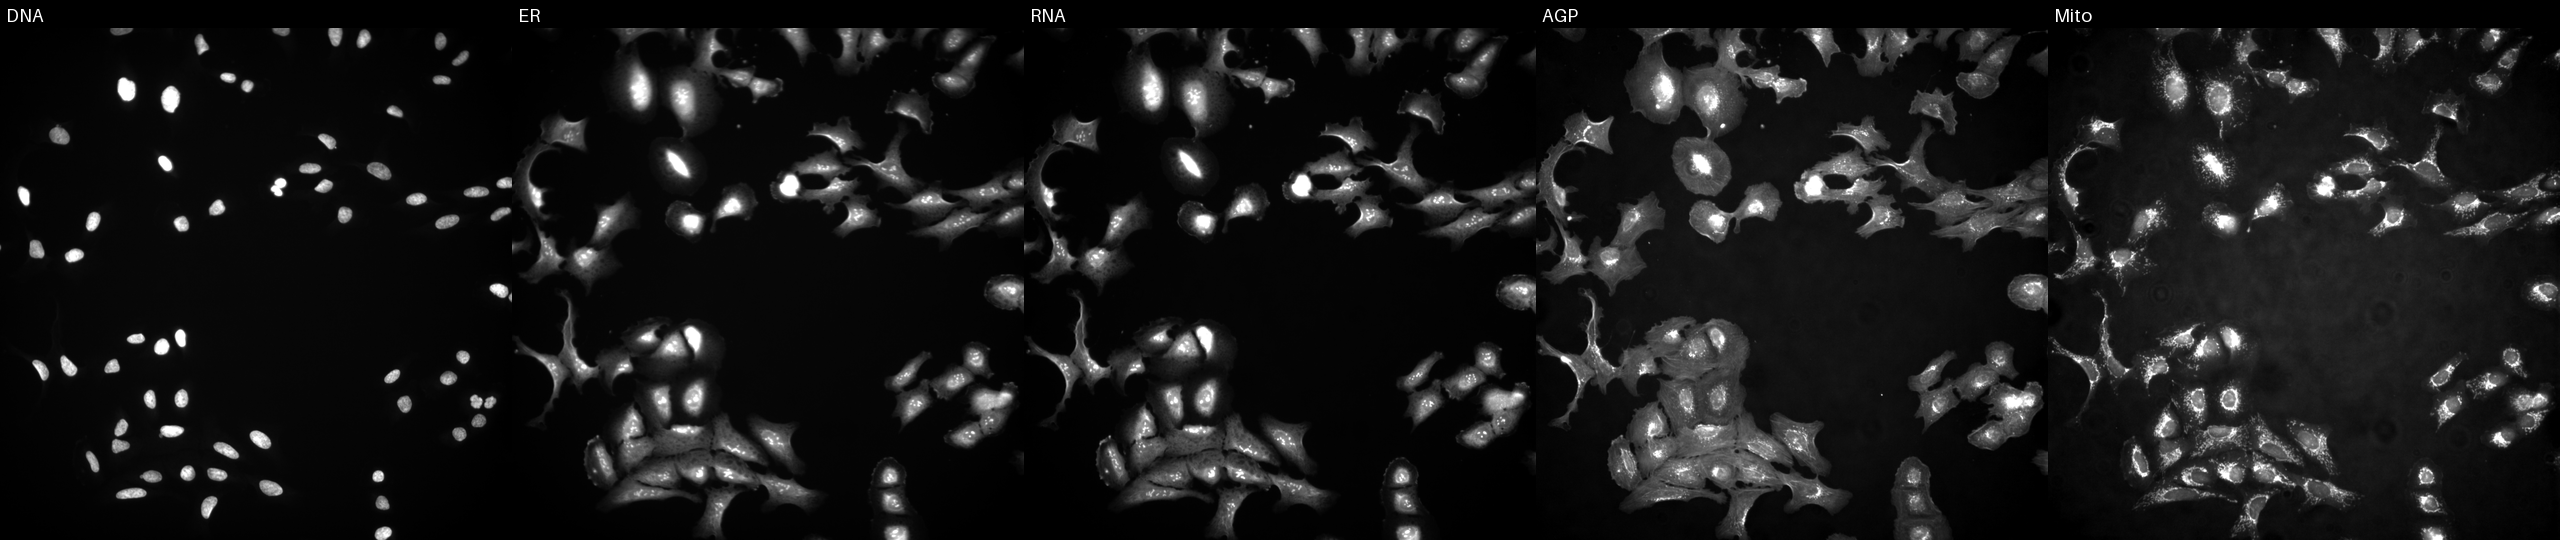
U2OS cells, Cell Painting assay, transduced with an ORF construct for ETS2. Channels (left→right): DNA (nuclei); ER (endoplasmic reticulum); RNA (nucleoli and cytoplasmic RNA); AGP (actin cytoskeleton, Golgi, and plasma membrane); Mito (mitochondria). Each panel is percentile-stretched 16-bit fluorescence.